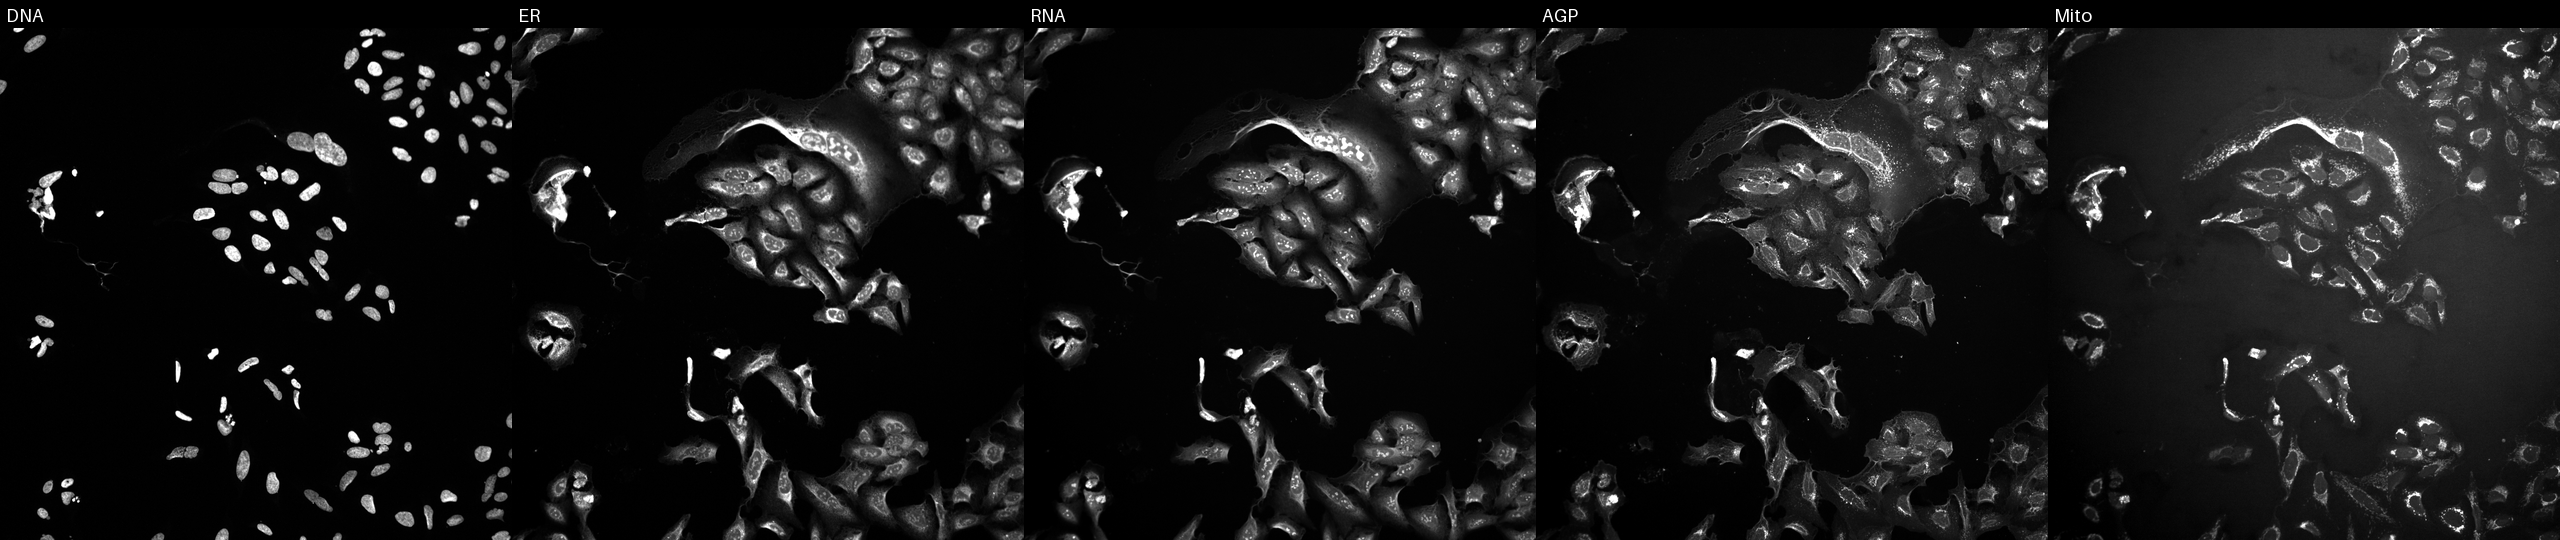
High-content fluorescence microscopy (Cell Painting). Cell line: U2OS. Perturbation: exposed to a small-molecule compound (InChIKey HSTZMXCBWJGKHG-UHFFFAOYSA-N) (JUMP id JCP2022_032353). Panels show, left to right, DNA, ER, RNA, AGP, and Mito. Source 10, plate Dest210803-153958, well J15.